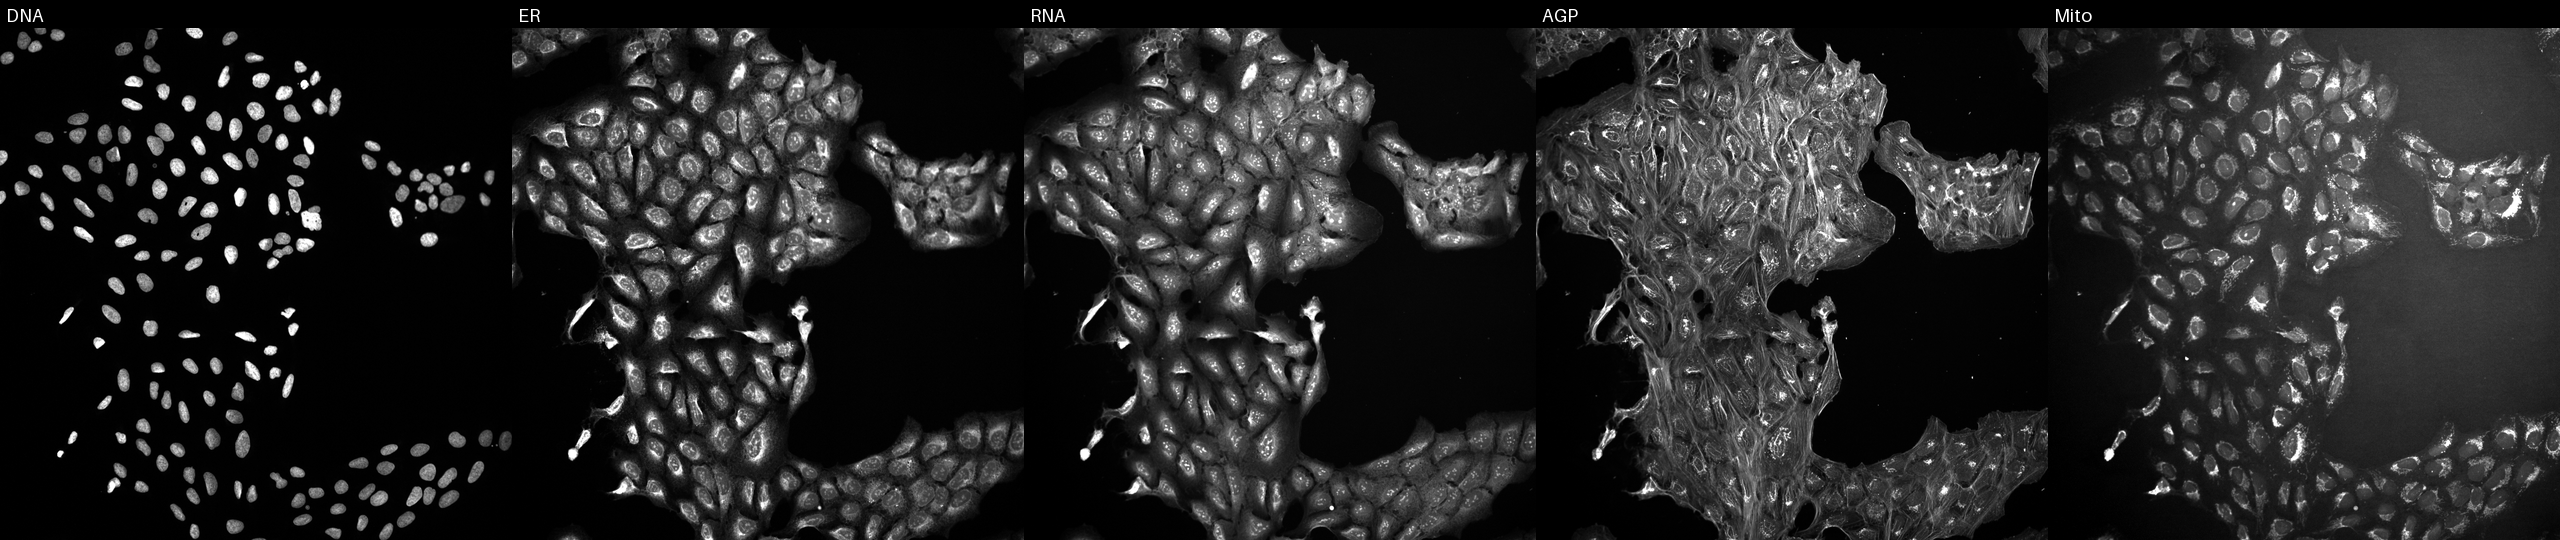
This image strip shows the five Cell Painting channels for a single field of U2OS cells treated with a small-molecule compound (InChIKey HOCOSUQTWIOPIJ-UHFFFAOYSA-N). The five panels, left to right, show DNA (nuclei); ER (endoplasmic reticulum); RNA (nucleoli and cytoplasmic RNA); AGP (actin cytoskeleton, Golgi, and plasma membrane); Mito (mitochondria). Source 10, plate Dest210531-152324, well G18.